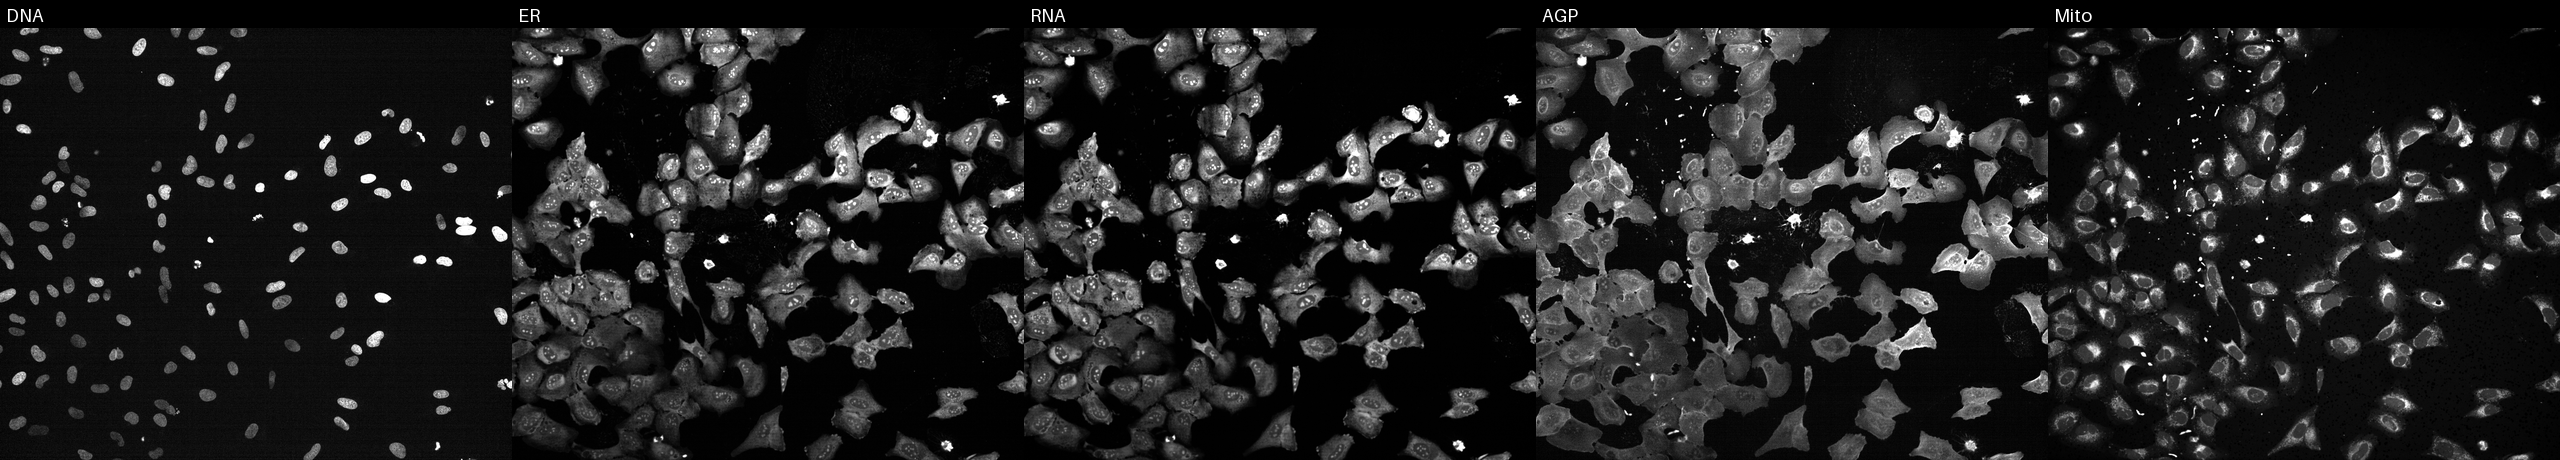
U2OS cells, Cell Painting assay, treated with TC-S-7004 (positive-control compound) (JUMP id JCP2022_012818). From left to right: DNA (nuclei); ER (endoplasmic reticulum); RNA (nucleoli and cytoplasmic RNA); AGP (actin cytoskeleton, Golgi, and plasma membrane); Mito (mitochondria). Each panel is percentile-stretched 16-bit fluorescence.